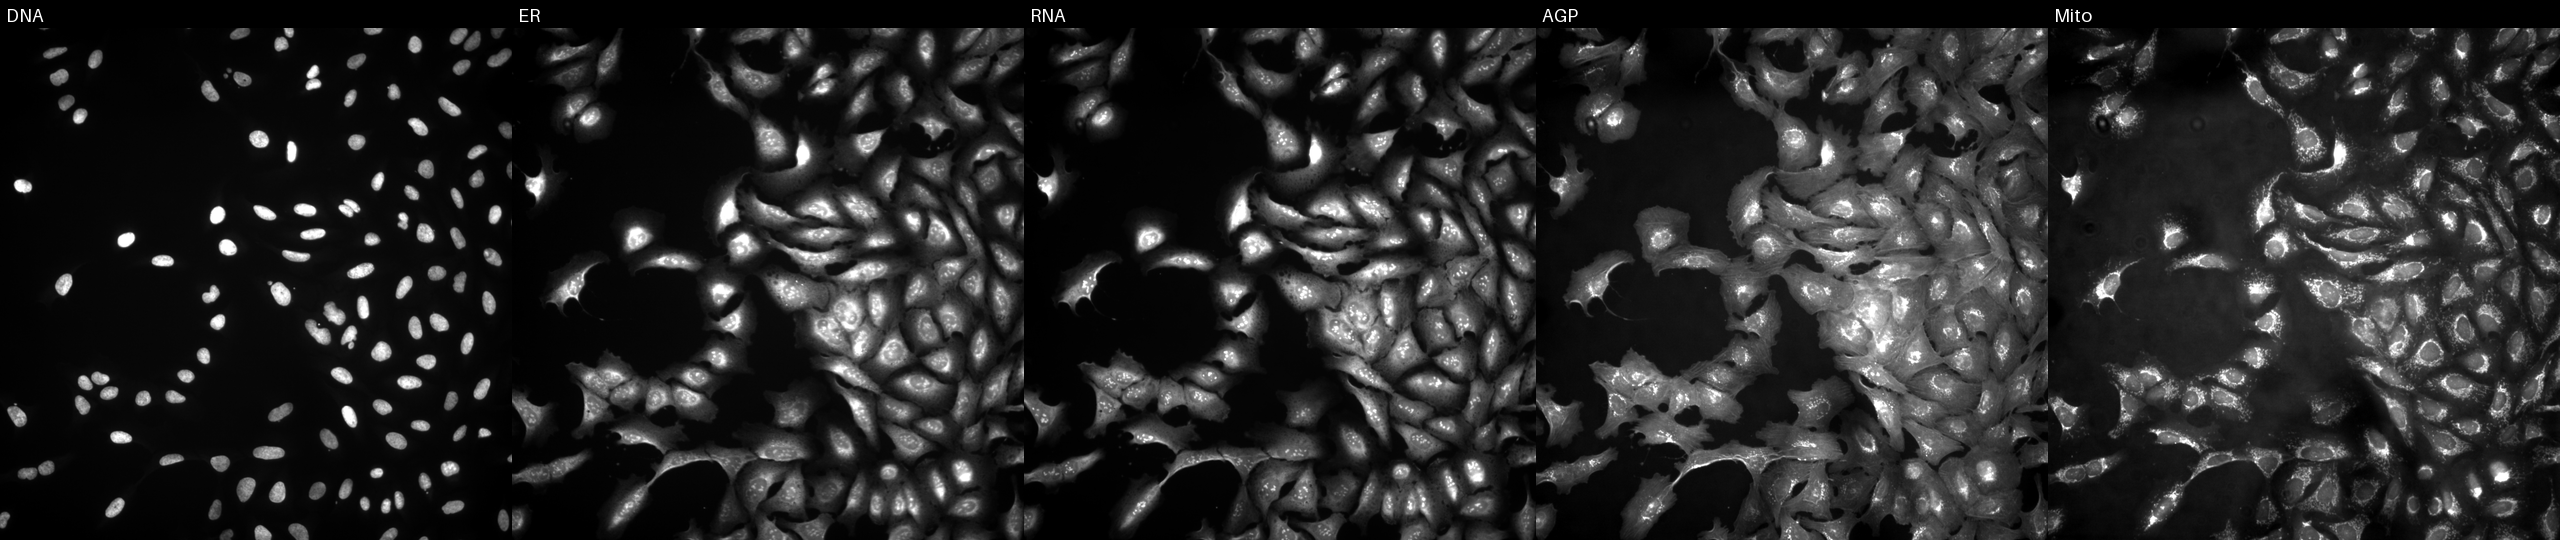
U2OS cells, Cell Painting assay, transduced with an ORF construct for CD5L. Channels (left→right): DNA, ER, RNA, AGP, and Mito. Each panel is percentile-stretched 16-bit fluorescence.